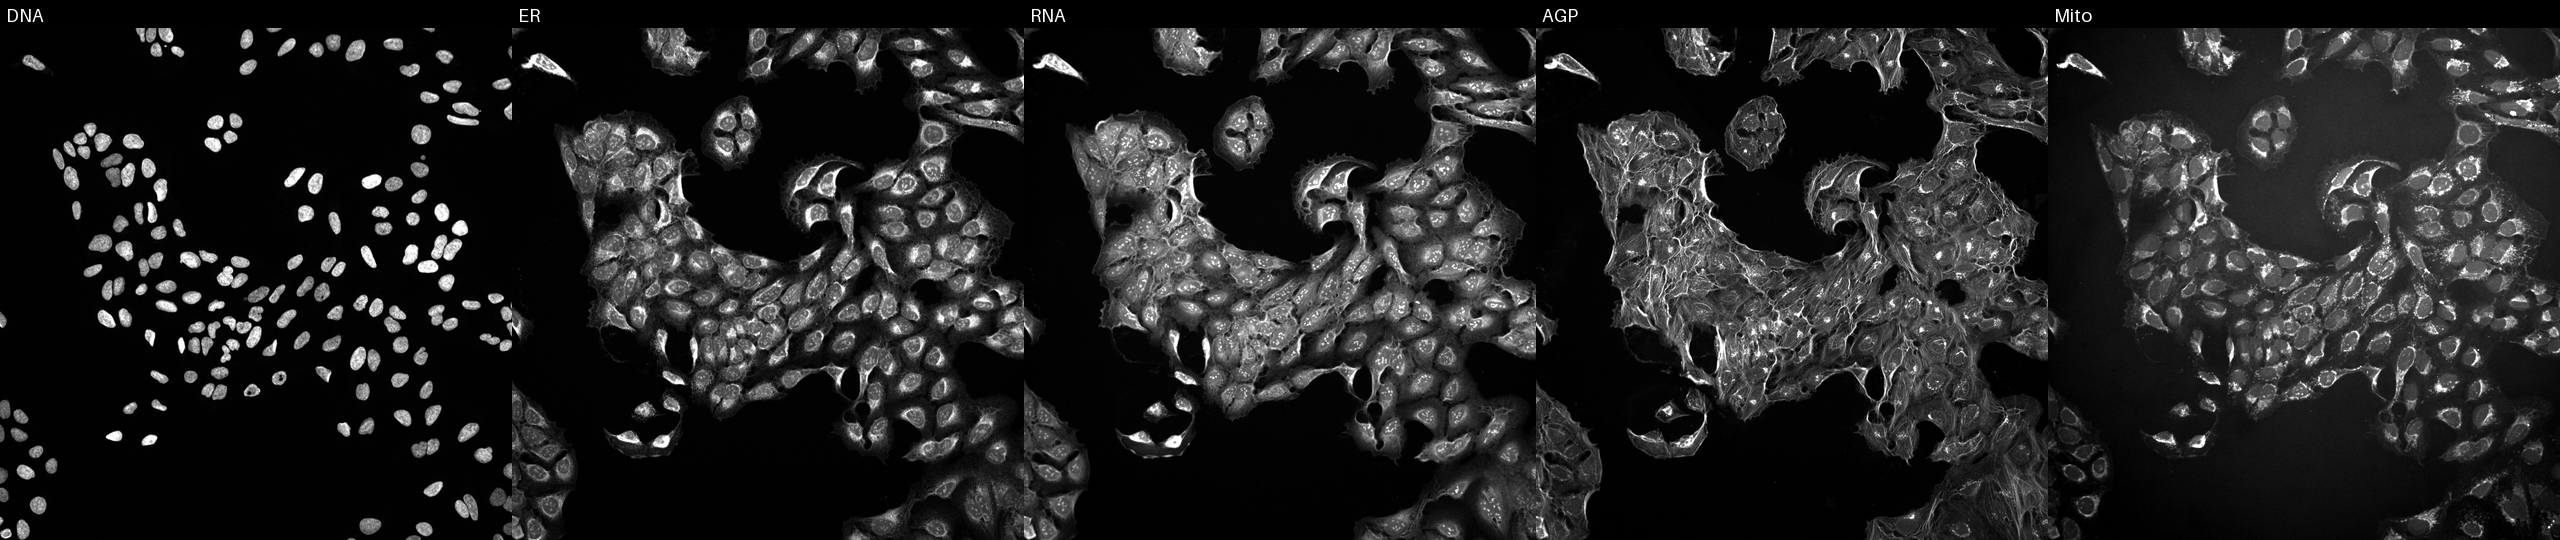
This image strip shows the five Cell Painting channels for a single field of U2OS cells in an empty control well (no perturbation). The five panels, left to right, show DNA, ER, RNA, AGP, and Mito.